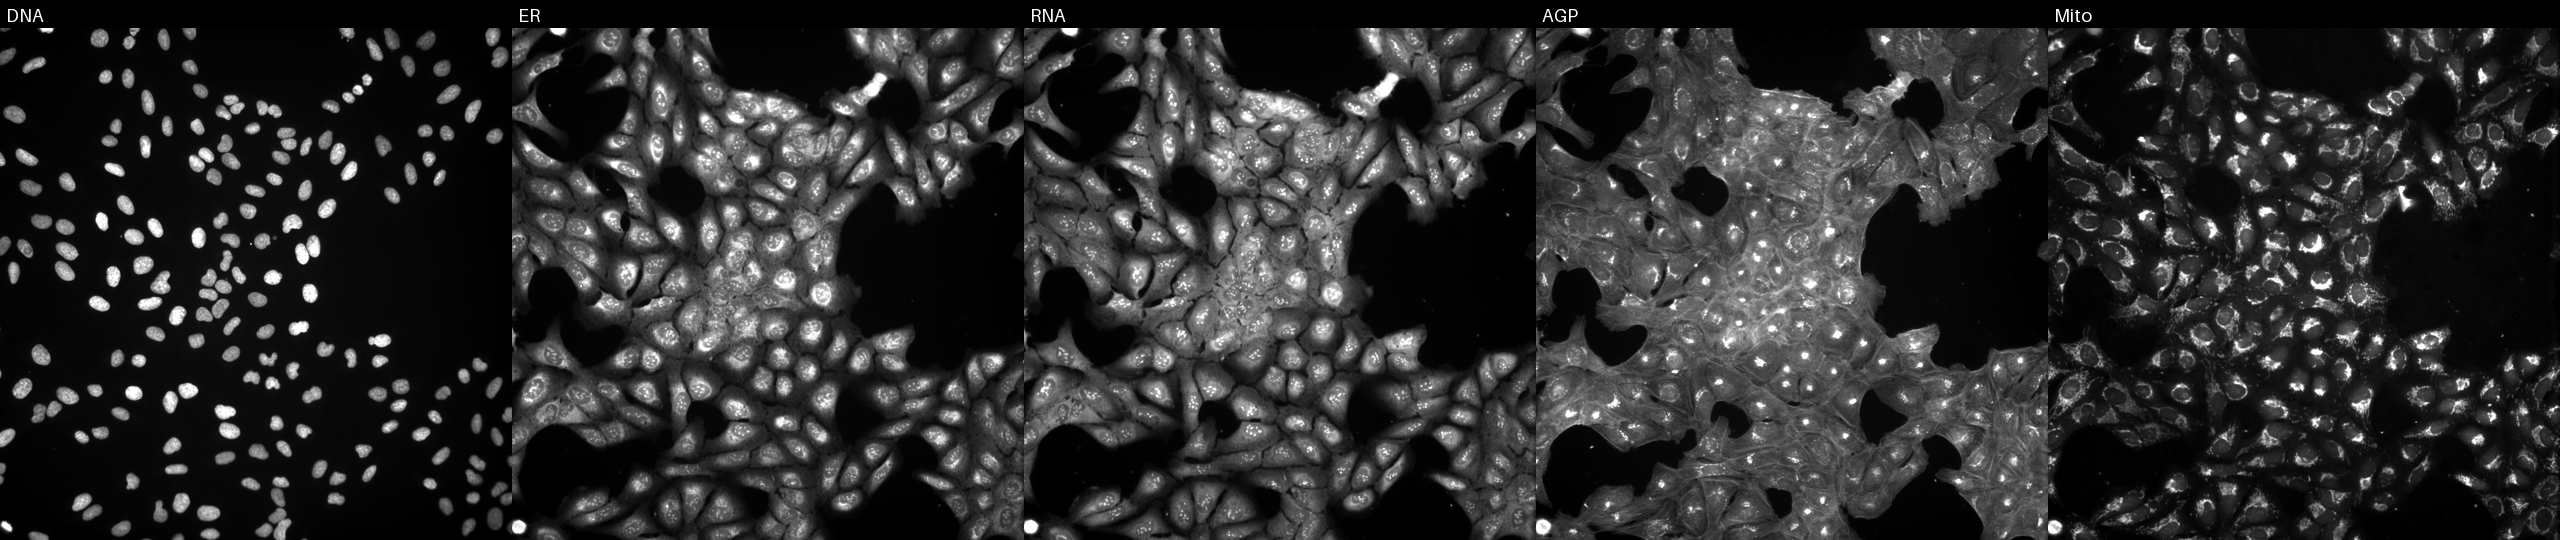
U2OS cells, Cell Painting assay, exposed to DMSO alone as a negative control. Channels (left→right): DNA (nuclei); ER (endoplasmic reticulum); RNA (nucleoli and cytoplasmic RNA); AGP (actin cytoskeleton, Golgi, and plasma membrane); Mito (mitochondria). Each panel is percentile-stretched 16-bit fluorescence.